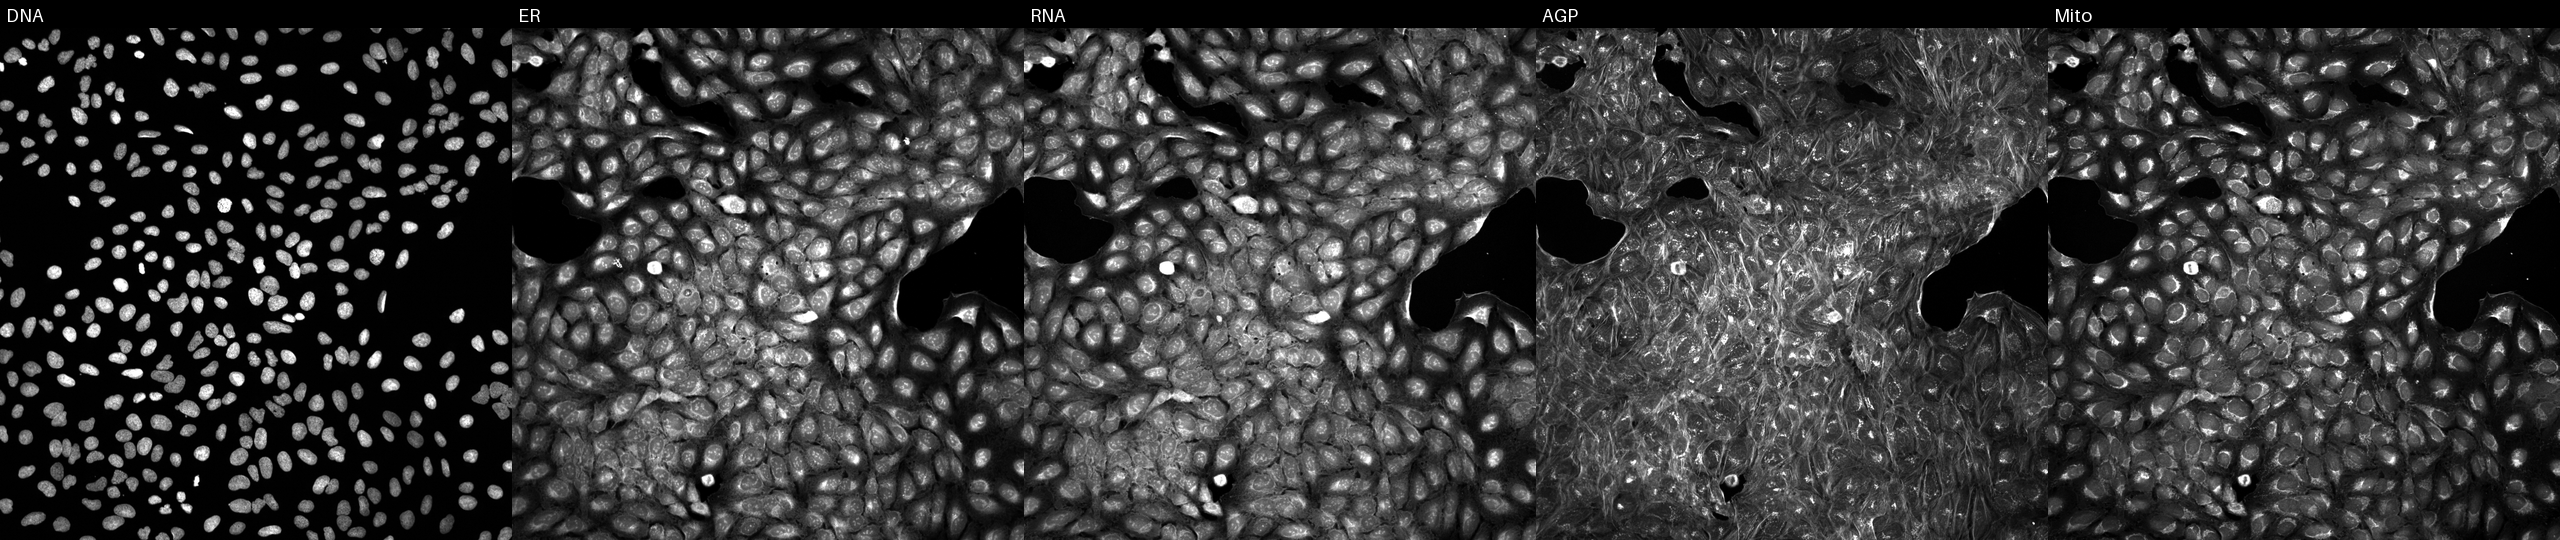
From left to right: DNA, ER, RNA, AGP, and Mito. U2OS osteosarcoma cells exposed to a small-molecule compound (JUMP id JCP2022_025723). Cell Painting assay, JUMP-CP dataset.